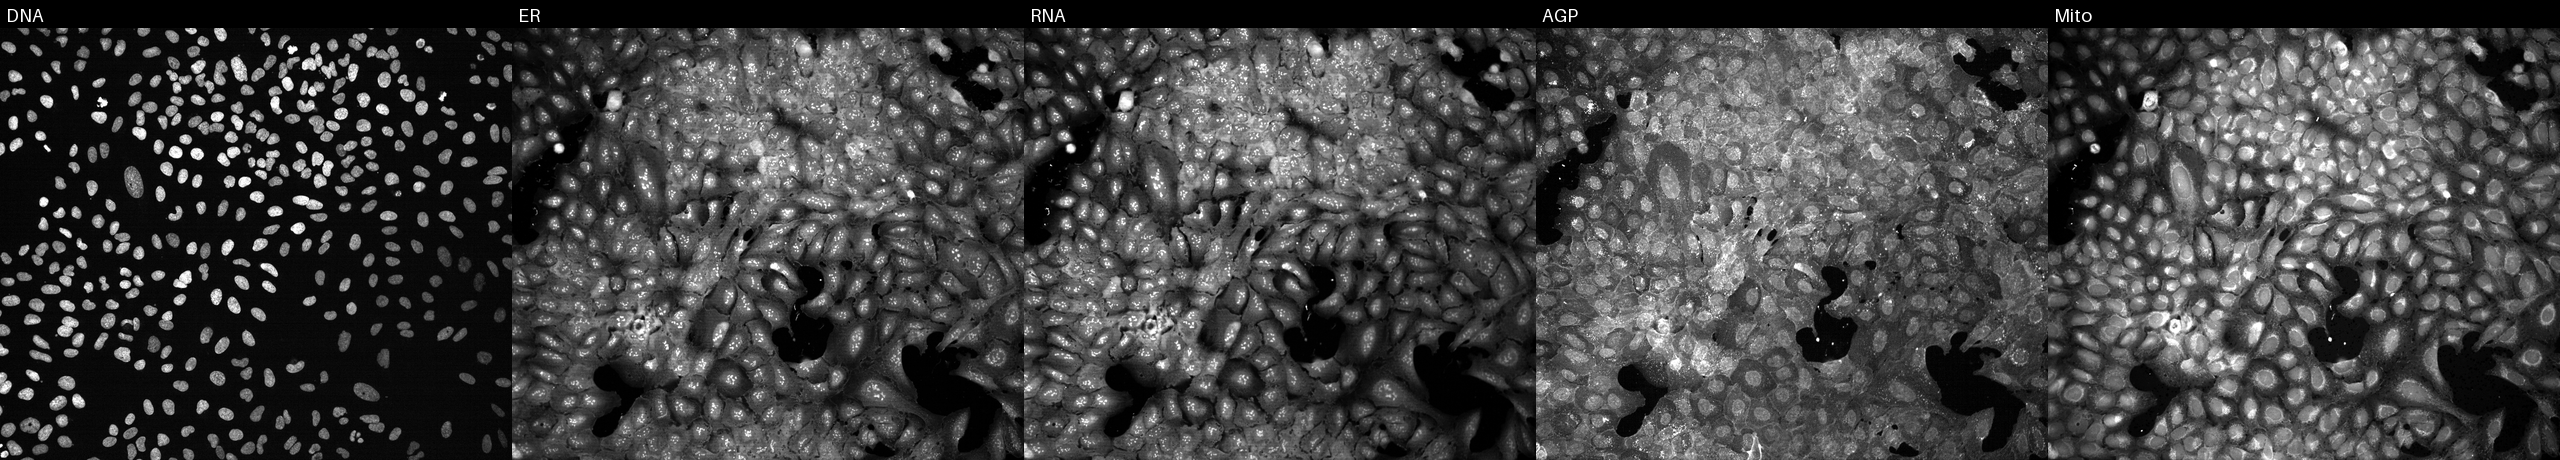
Five-channel Cell Painting image of U2OS cells CRISPR-edited to disrupt SLC23A3. Channels (left→right): DNA (nuclei); ER (endoplasmic reticulum); RNA (nucleoli and cytoplasmic RNA); AGP (actin cytoskeleton, Golgi, and plasma membrane); Mito (mitochondria). Source 13, plate CP-CC9-R1-01, well C22.